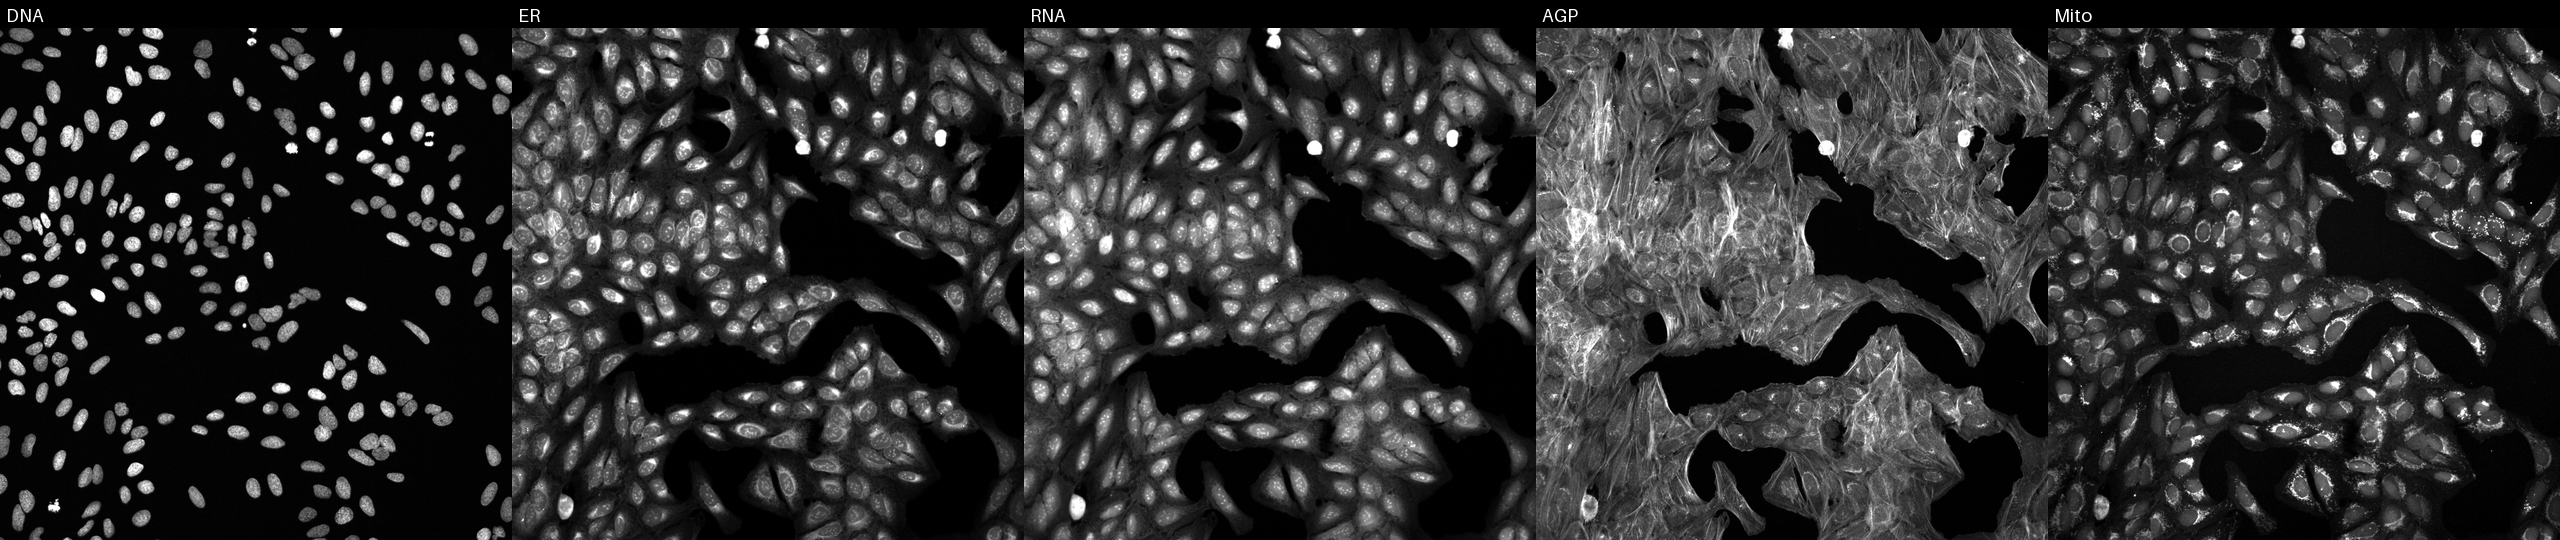
High-content fluorescence microscopy (Cell Painting). Cell line: U2OS. Perturbation: perturbed with a small-molecule compound (InChIKey TXZPMHLMPKIUGK-UHFFFAOYSA-N) (JUMP id JCP2022_087474). From left to right: DNA, ER, RNA, AGP, and Mito. Source 6, plate 110000294901, well C06.